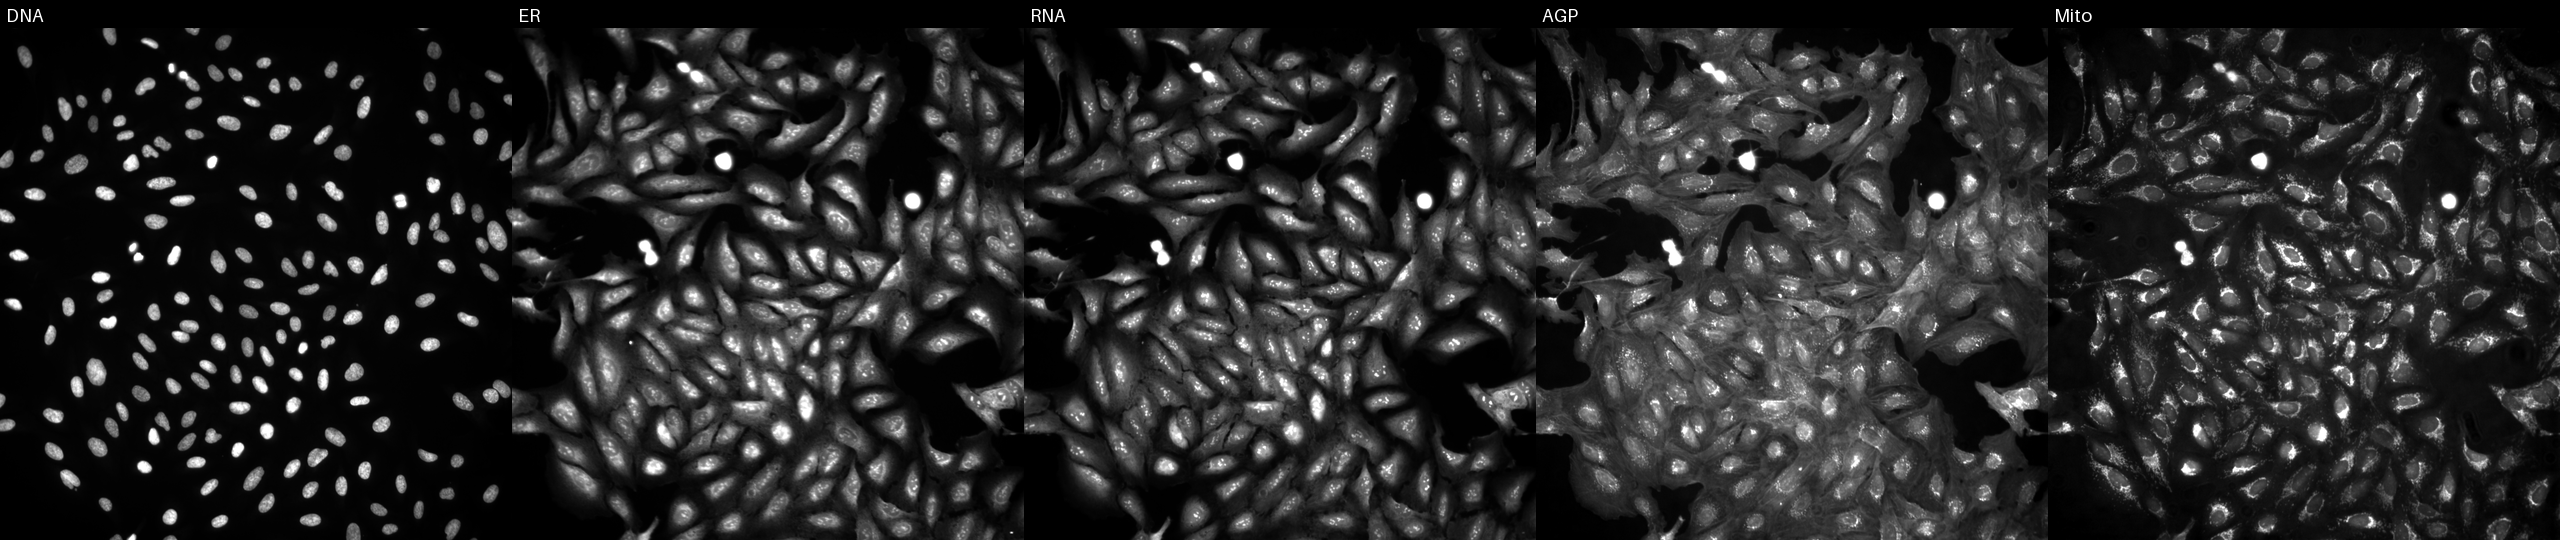
This image strip shows the five Cell Painting channels for a single field of U2OS cells untreated (empty-well control) (JUMP id JCP2022_999999). Panels show, left to right, DNA (nuclei); ER (endoplasmic reticulum); RNA (nucleoli and cytoplasmic RNA); AGP (actin cytoskeleton, Golgi, and plasma membrane); Mito (mitochondria). Source 4, plate BR00124793, well H02.